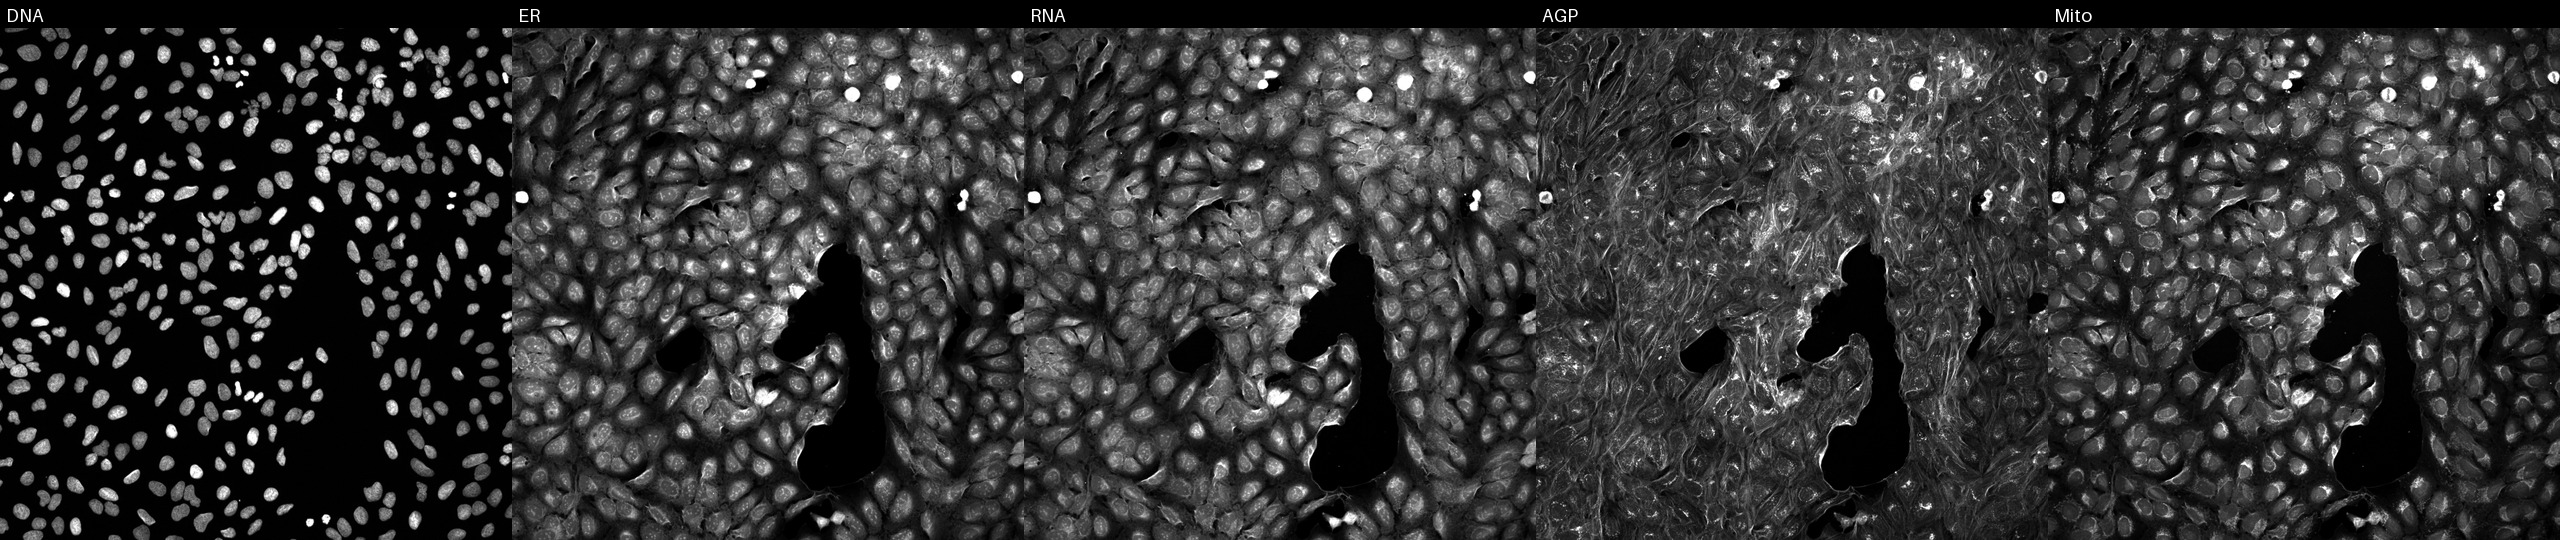
Panels show, left to right, Hoechst 33342, concanavalin A, SYTO 14, phalloidin and WGA, MitoTracker. U2OS osteosarcoma cells treated with a small-molecule compound. Cell Painting assay, JUMP-CP dataset. Source 5, plate APTJUM105, well M08.